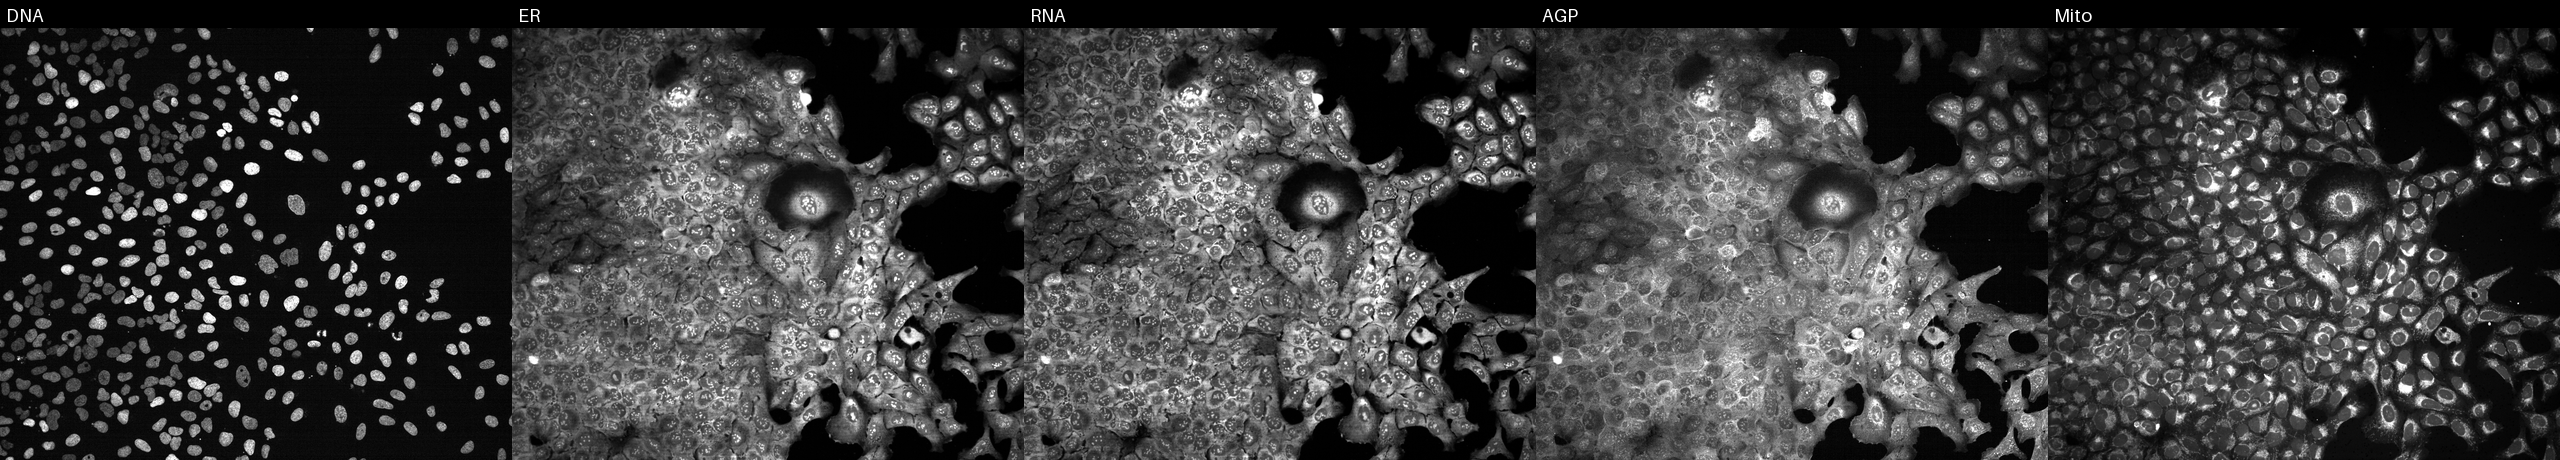
This image strip shows the five Cell Painting channels for a single field of U2OS cells following CRISPR knockout of ROBO1. Channels (left→right): DNA (nuclei); ER (endoplasmic reticulum); RNA (nucleoli and cytoplasmic RNA); AGP (actin cytoskeleton, Golgi, and plasma membrane); Mito (mitochondria). Source 13, plate CP-CC9-R4-03, well M10.